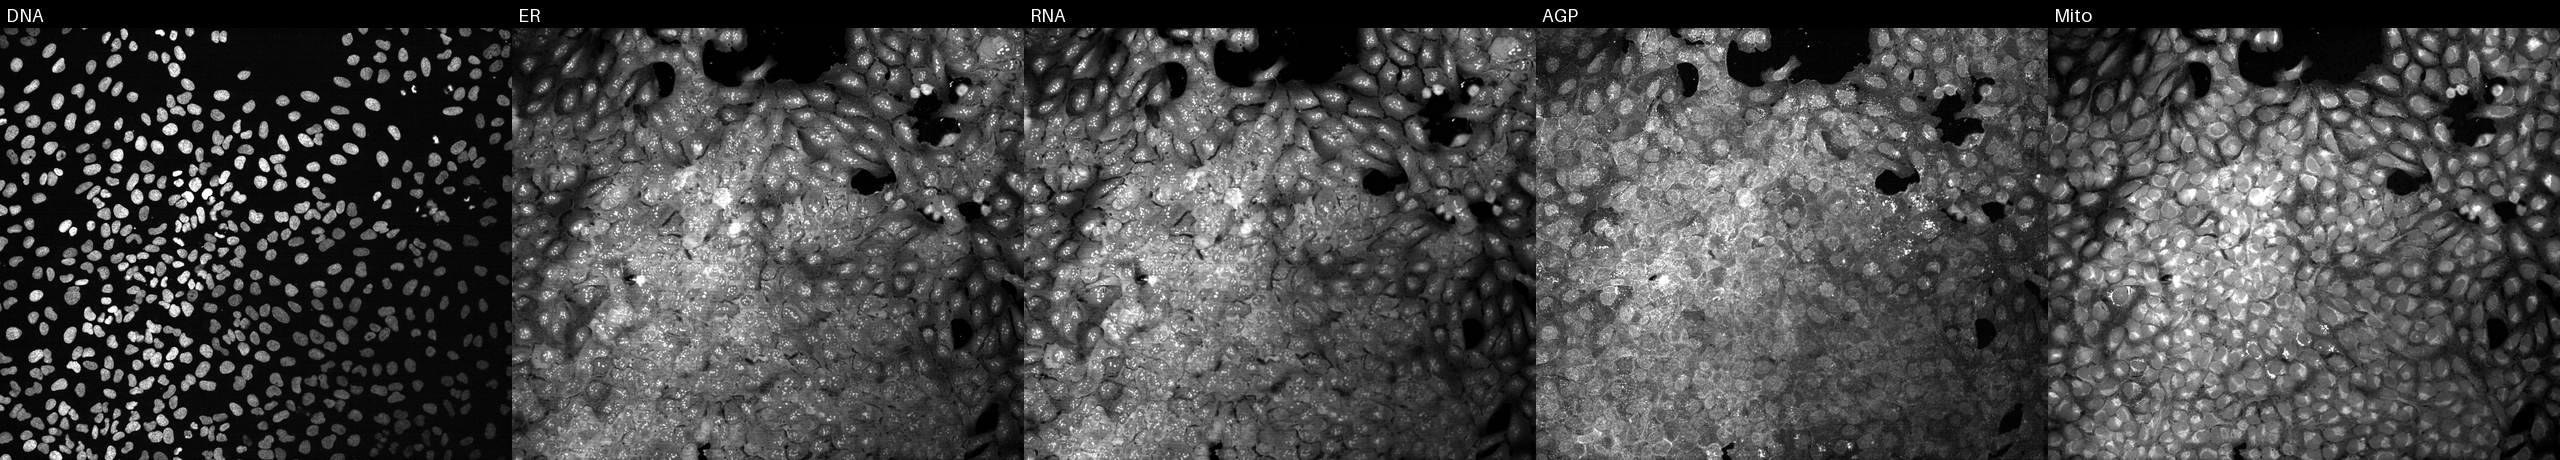
This image strip shows the five Cell Painting channels for a single field of U2OS cells with a non-targeting CRISPR guide (negative control). Panels show, left to right, Hoechst 33342, concanavalin A, SYTO 14, phalloidin and WGA, MitoTracker.